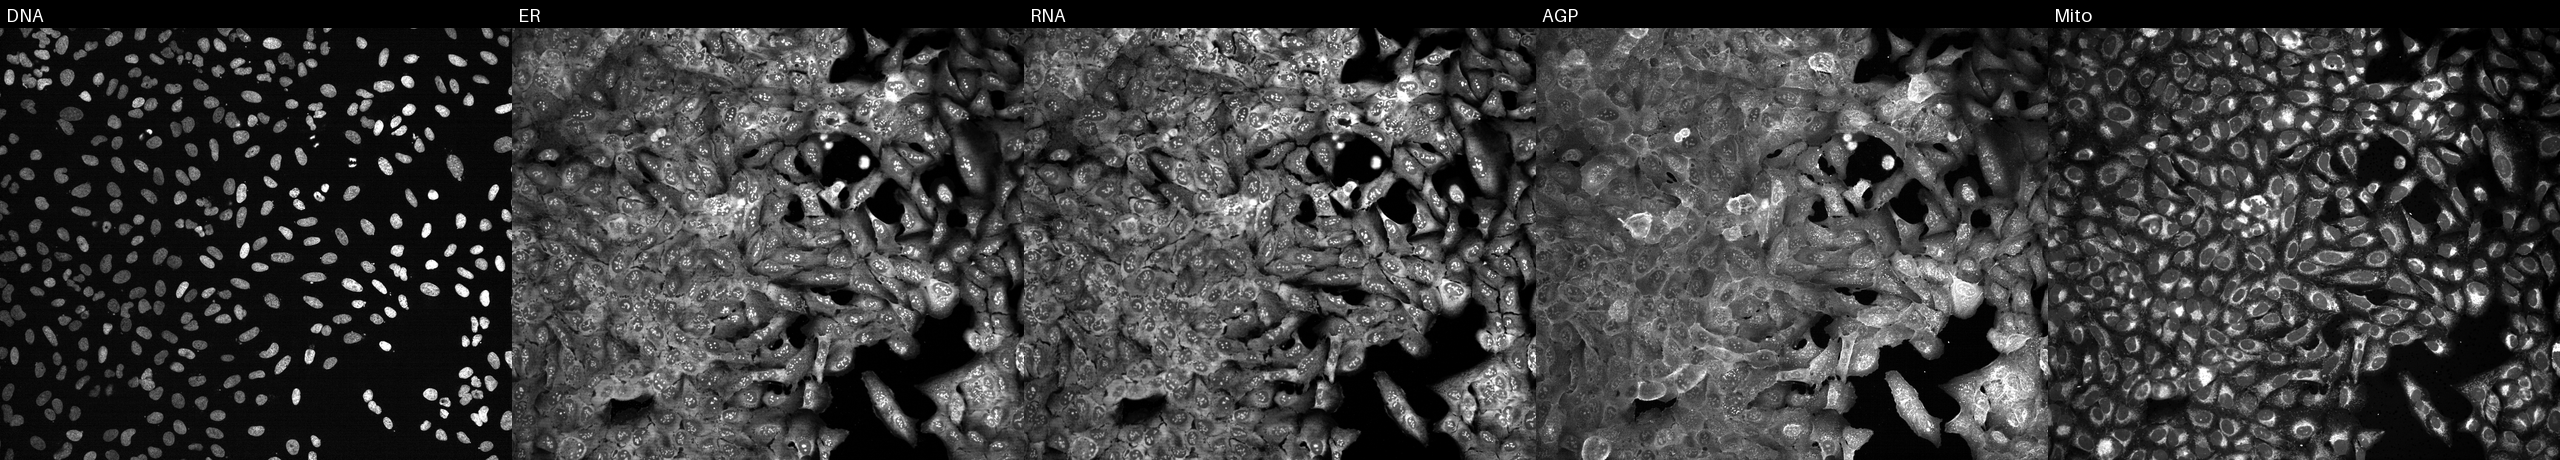
Five-channel Cell Painting image of U2OS cells CRISPR-edited to disrupt SUMO1 (JUMP id JCP2022_806883). From left to right: DNA, ER, RNA, AGP, and Mito. Source 13, plate CP-CC9-R4-04, well F04.